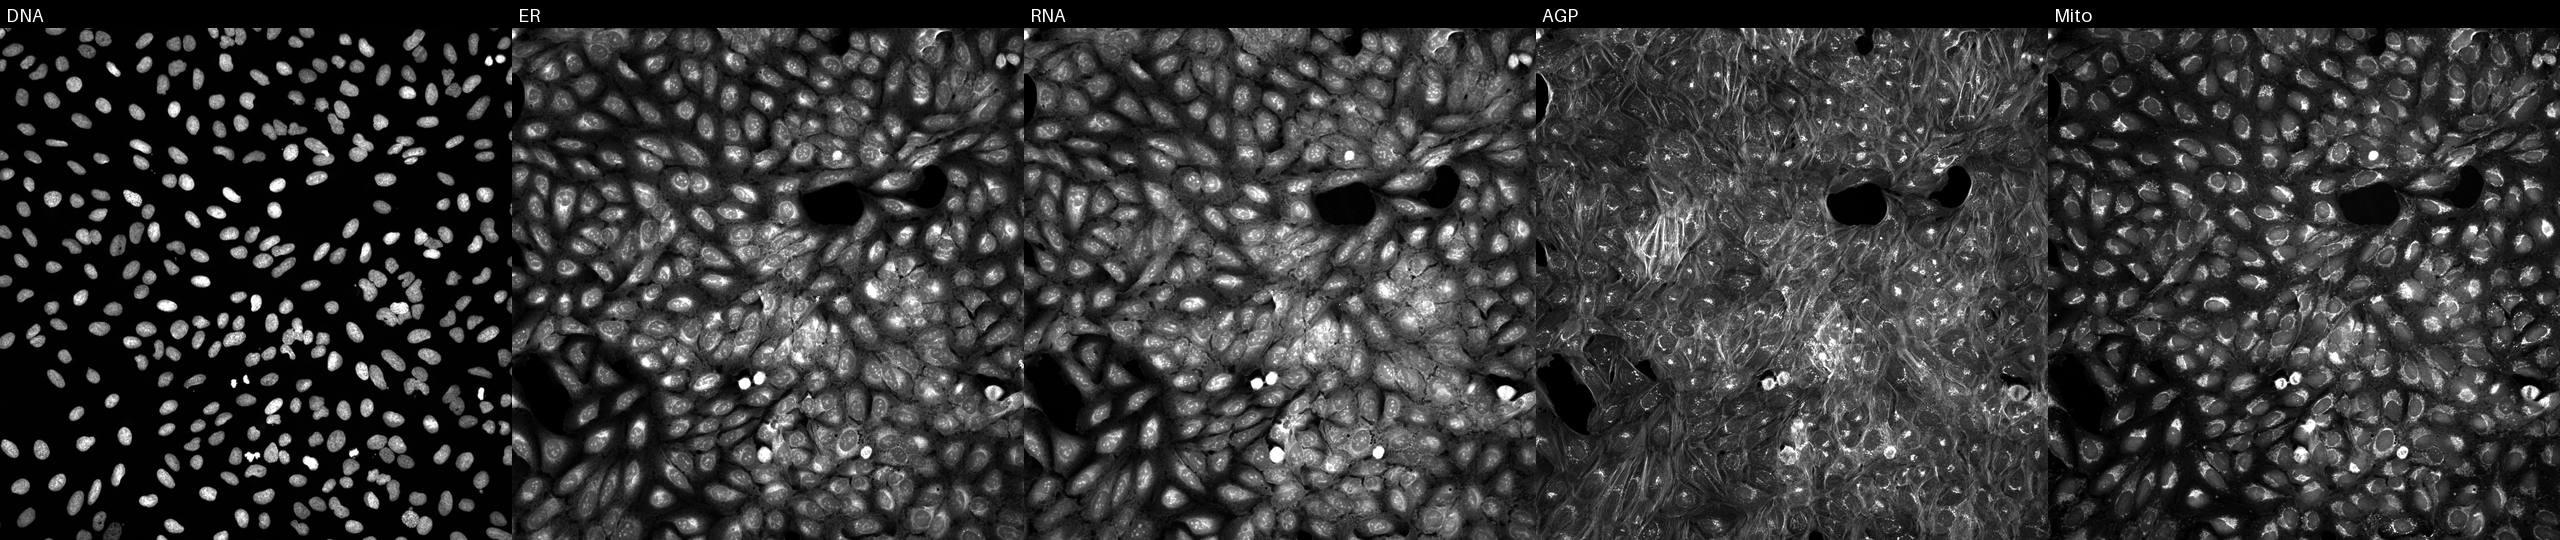
Five-channel Cell Painting image of U2OS cells treated with a small-molecule compound (InChIKey RONQPWQYDRPRGG-UHFFFAOYSA-N). From left to right: DNA, ER, RNA, AGP, and Mito. Source 5, plate ACPJUM032, well H19.